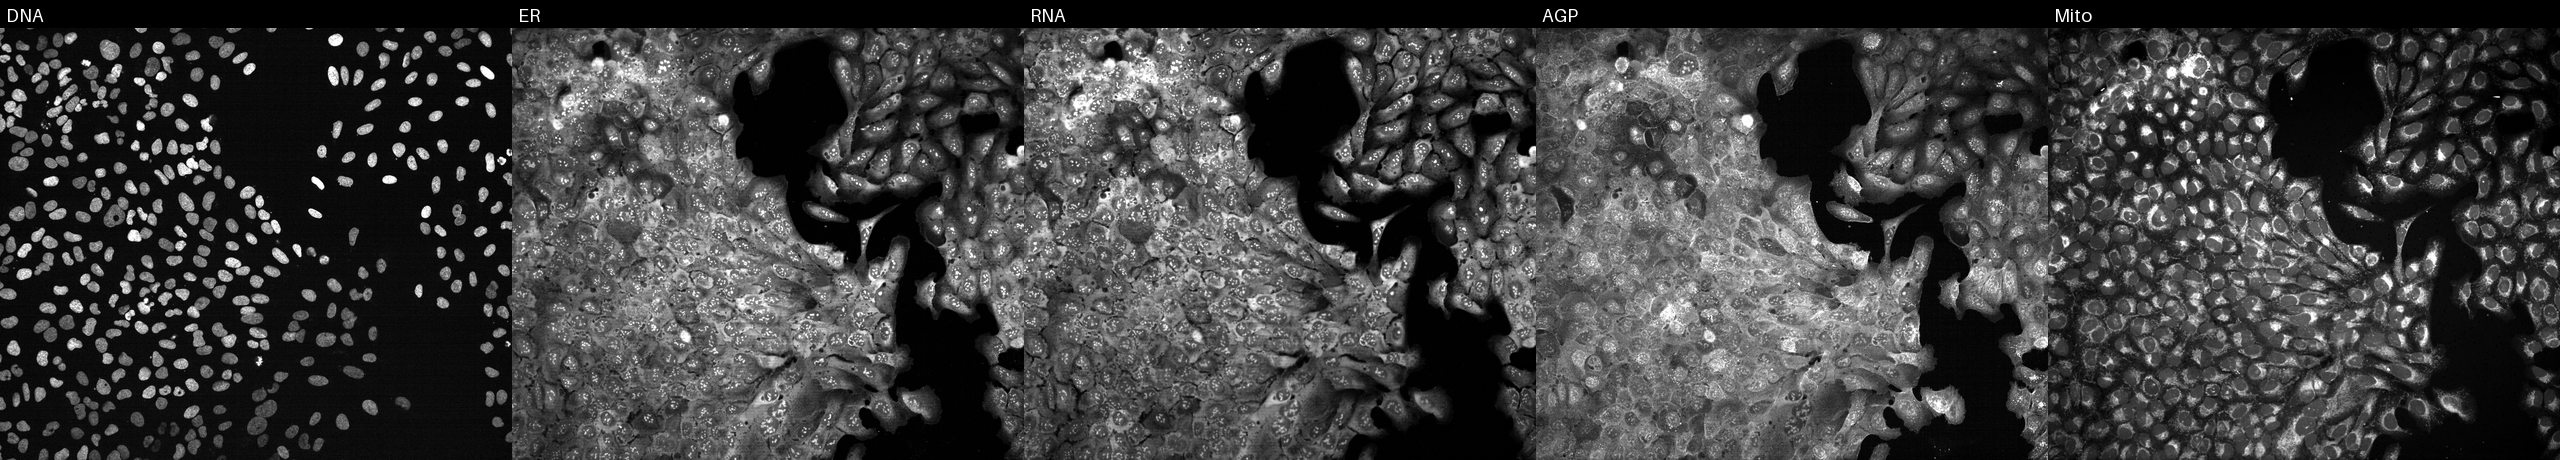
From left to right: DNA (nuclei); ER (endoplasmic reticulum); RNA (nucleoli and cytoplasmic RNA); AGP (actin cytoskeleton, Golgi, and plasma membrane); Mito (mitochondria). U2OS osteosarcoma cells CRISPR-edited to disrupt FLNA. Cell Painting assay, JUMP-CP dataset. Source 13, plate CP-CC9-R4-04, well O12.